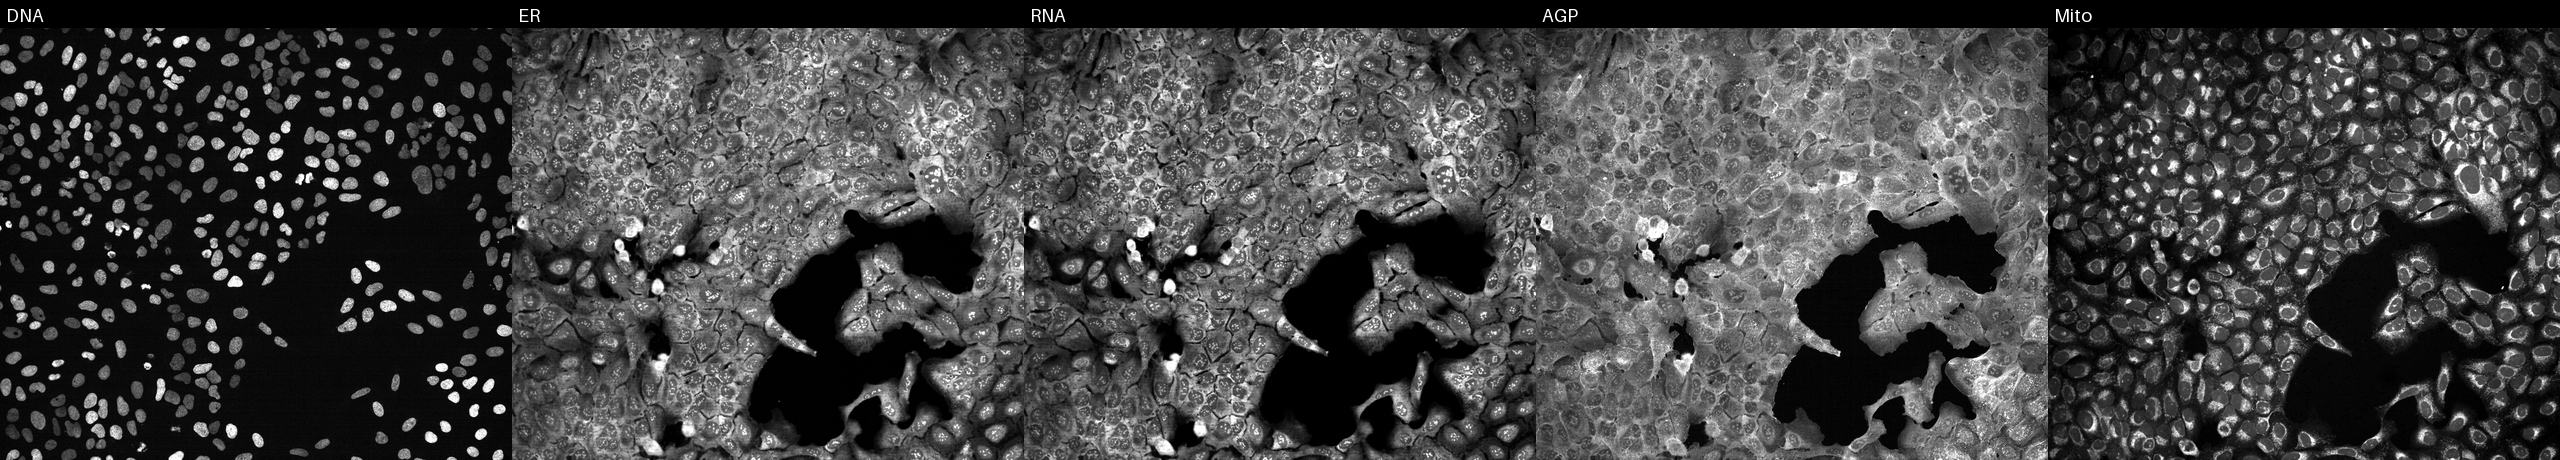
This image strip shows the five Cell Painting channels for a single field of U2OS cells following CRISPR knockout of ATP5O. The five panels, left to right, show Hoechst 33342, concanavalin A, SYTO 14, phalloidin and WGA, MitoTracker.